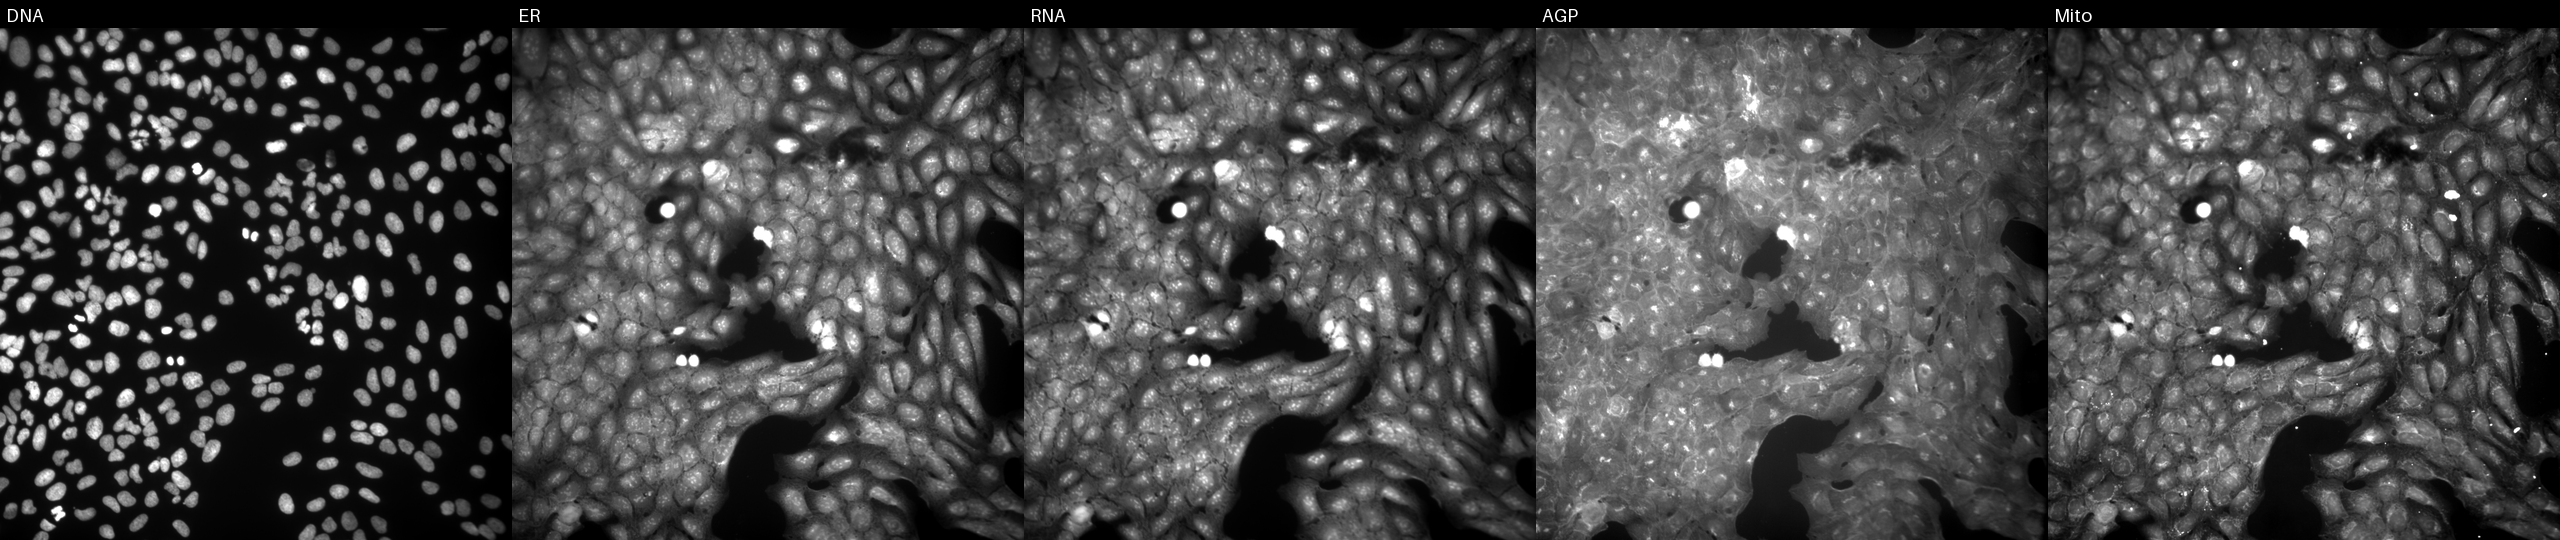
The five panels, left to right, show Hoechst 33342, concanavalin A, SYTO 14, phalloidin and WGA, MitoTracker. U2OS osteosarcoma cells treated with quinidine (positive-control compound). Cell Painting assay, JUMP-CP dataset. Source 9, plate GR00003381, well W48.